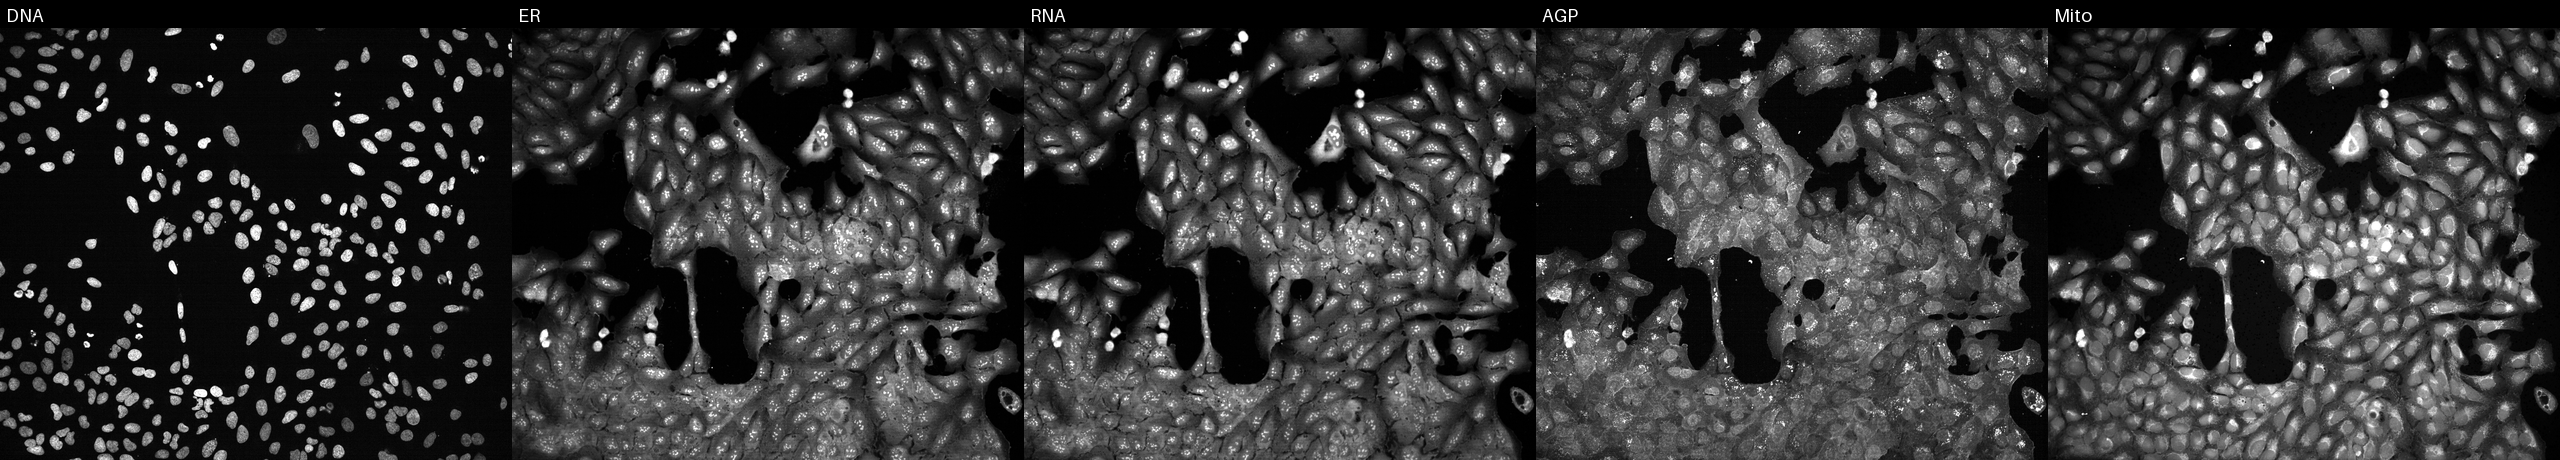
Five-channel Cell Painting image of U2OS cells CRISPR-edited to disrupt SLC17A6. Channels (left→right): DNA (nuclei); ER (endoplasmic reticulum); RNA (nucleoli and cytoplasmic RNA); AGP (actin cytoskeleton, Golgi, and plasma membrane); Mito (mitochondria).